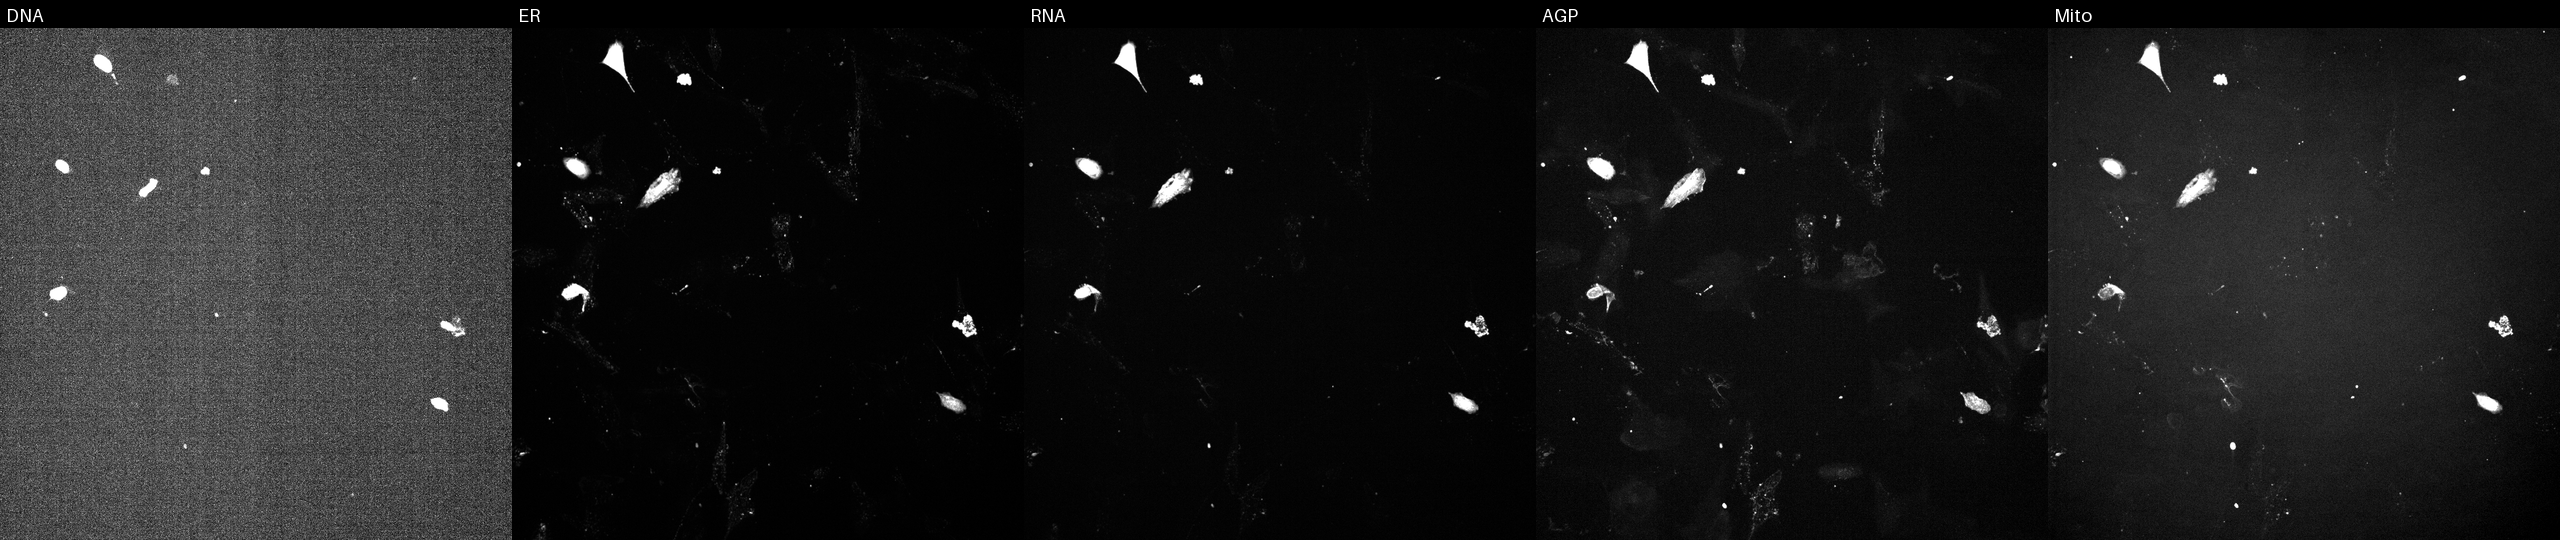
Panels show, left to right, DNA (nuclei); ER (endoplasmic reticulum); RNA (nucleoli and cytoplasmic RNA); AGP (actin cytoskeleton, Golgi, and plasma membrane); Mito (mitochondria). U2OS osteosarcoma cells treated with a small-molecule compound (JUMP id JCP2022_084606). Cell Painting assay, JUMP-CP dataset. Source 6, plate 110000293093, well L06.